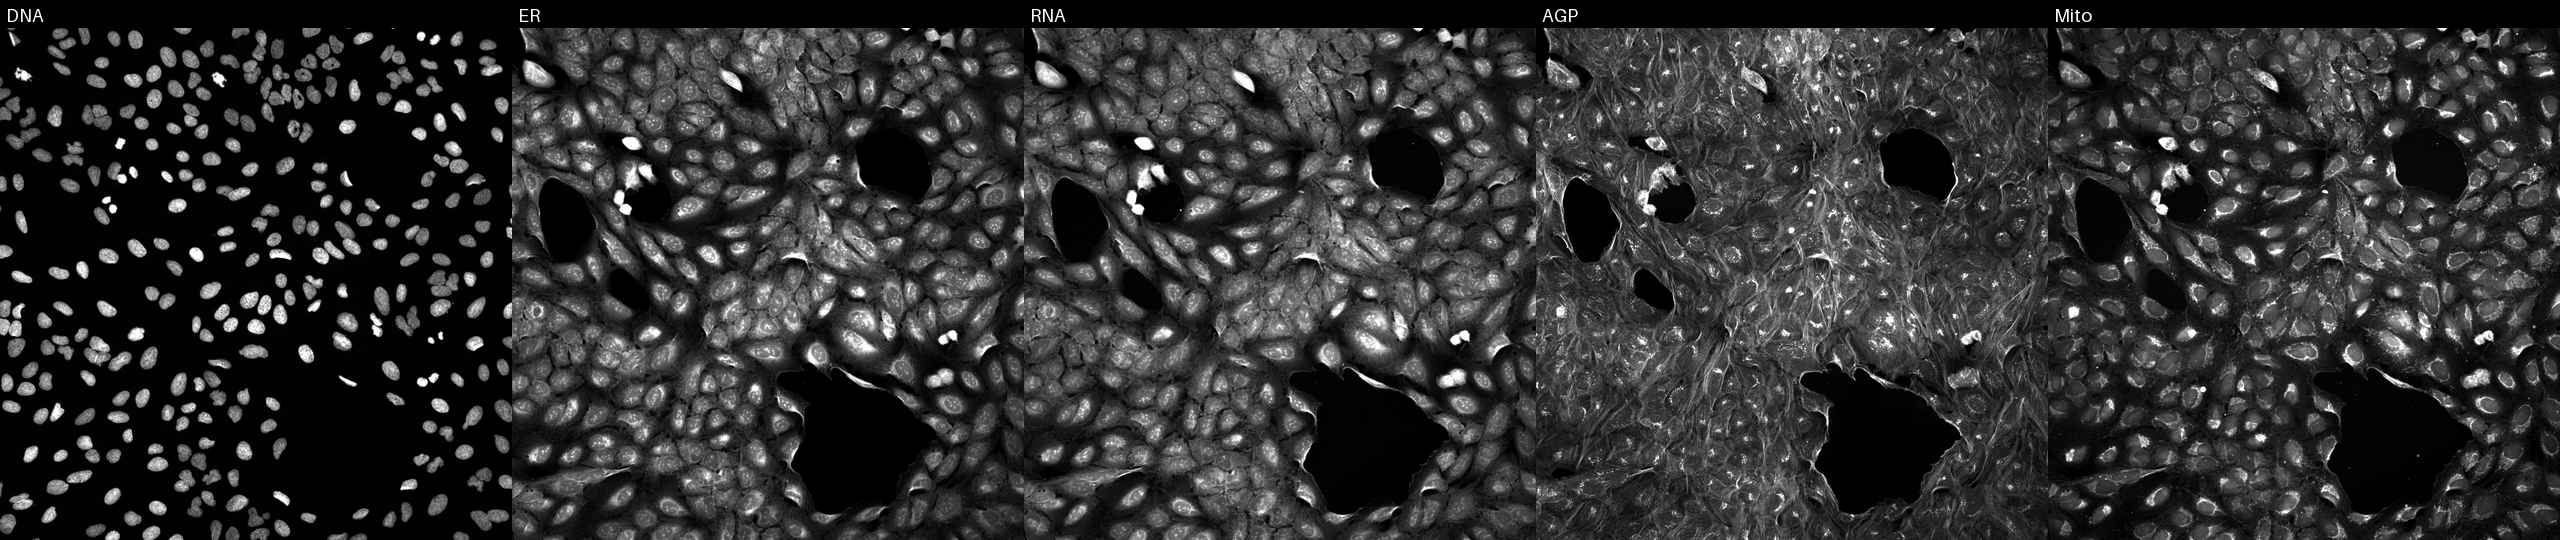
U2OS cells, Cell Painting assay, exposed to a small-molecule compound (InChIKey REZGGXNDEMKIQB-UHFFFAOYSA-N). The five panels, left to right, show DNA (nuclei); ER (endoplasmic reticulum); RNA (nucleoli and cytoplasmic RNA); AGP (actin cytoskeleton, Golgi, and plasma membrane); Mito (mitochondria). Each panel is percentile-stretched 16-bit fluorescence.